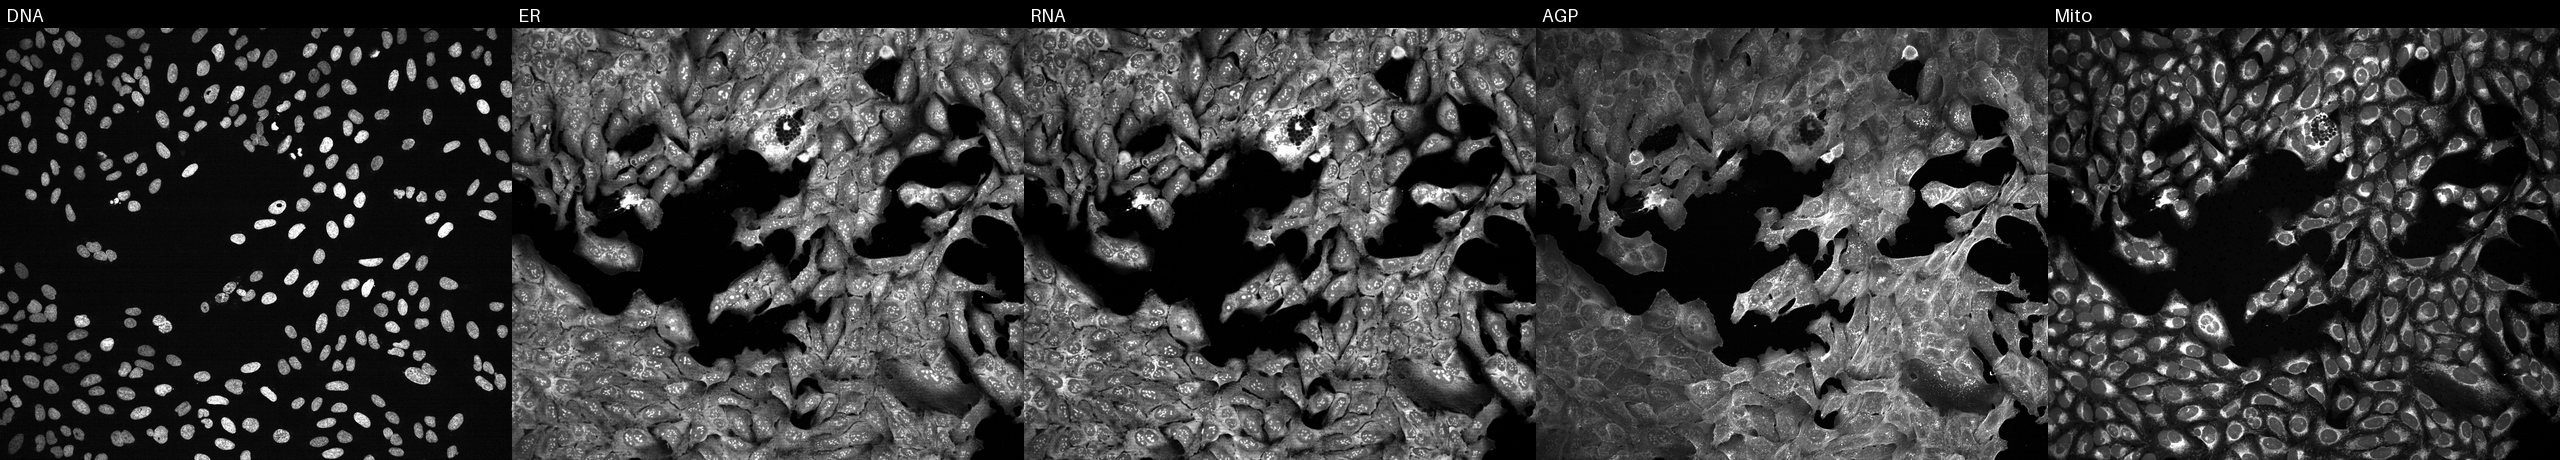
High-content fluorescence microscopy (Cell Painting). Cell line: U2OS. Perturbation: CRISPR-edited to disrupt DPEP2. Channels (left→right): DNA (nuclei); ER (endoplasmic reticulum); RNA (nucleoli and cytoplasmic RNA); AGP (actin cytoskeleton, Golgi, and plasma membrane); Mito (mitochondria).